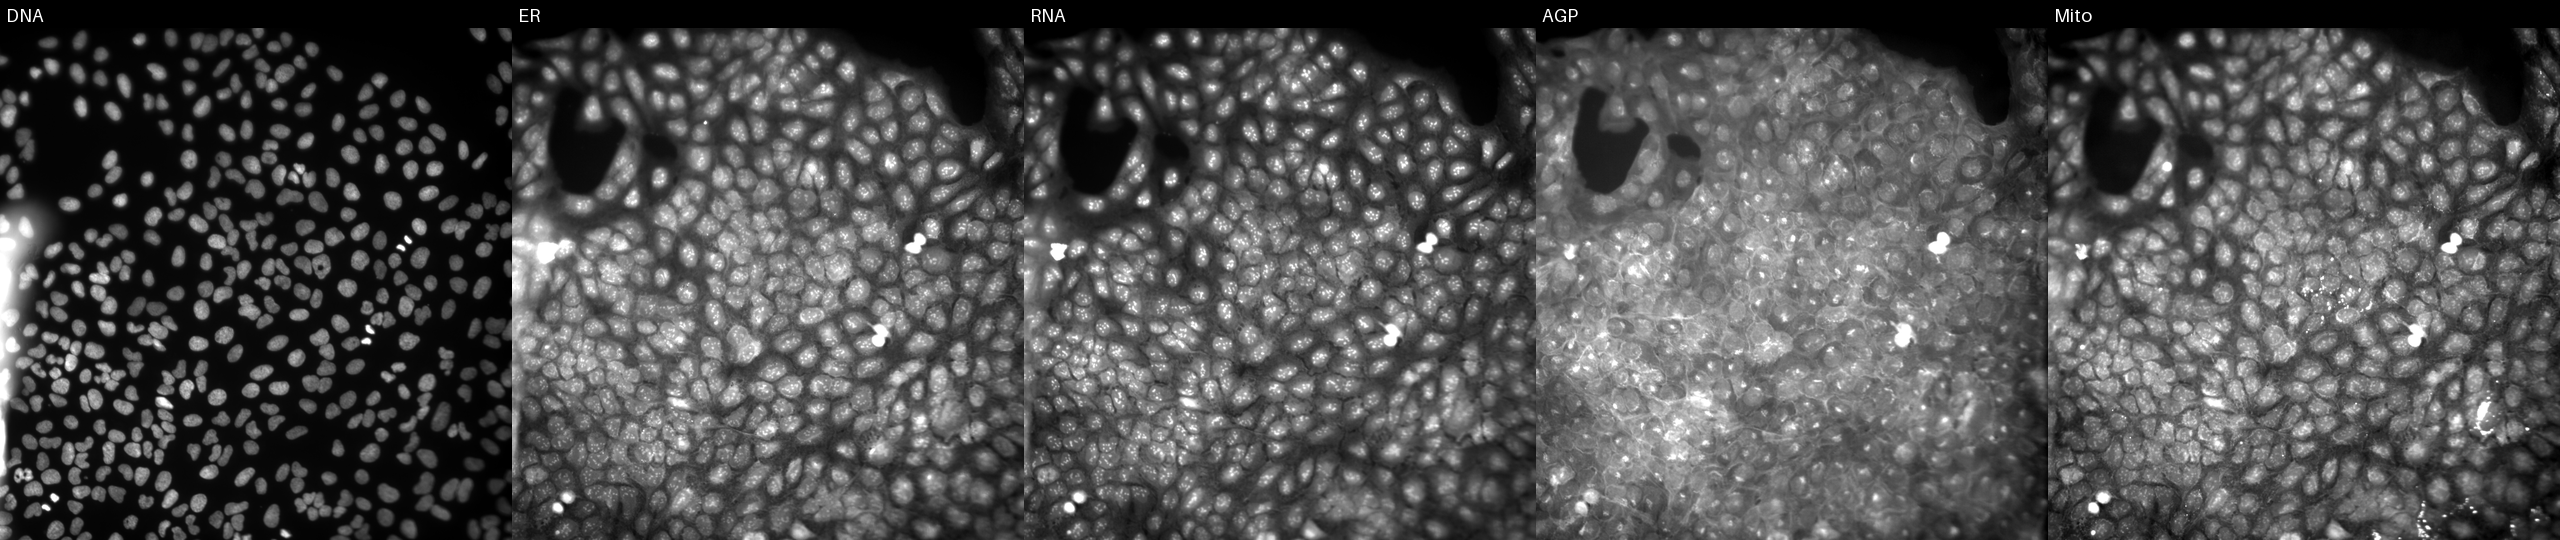
U2OS cells, Cell Painting assay, treated with a small-molecule compound (InChIKey SWTMZKPNUWCIFW-UHFFFAOYSA-N). Panels show, left to right, DNA (nuclei); ER (endoplasmic reticulum); RNA (nucleoli and cytoplasmic RNA); AGP (actin cytoskeleton, Golgi, and plasma membrane); Mito (mitochondria). Each panel is percentile-stretched 16-bit fluorescence. Source 9, plate GR00003382, well AE44.